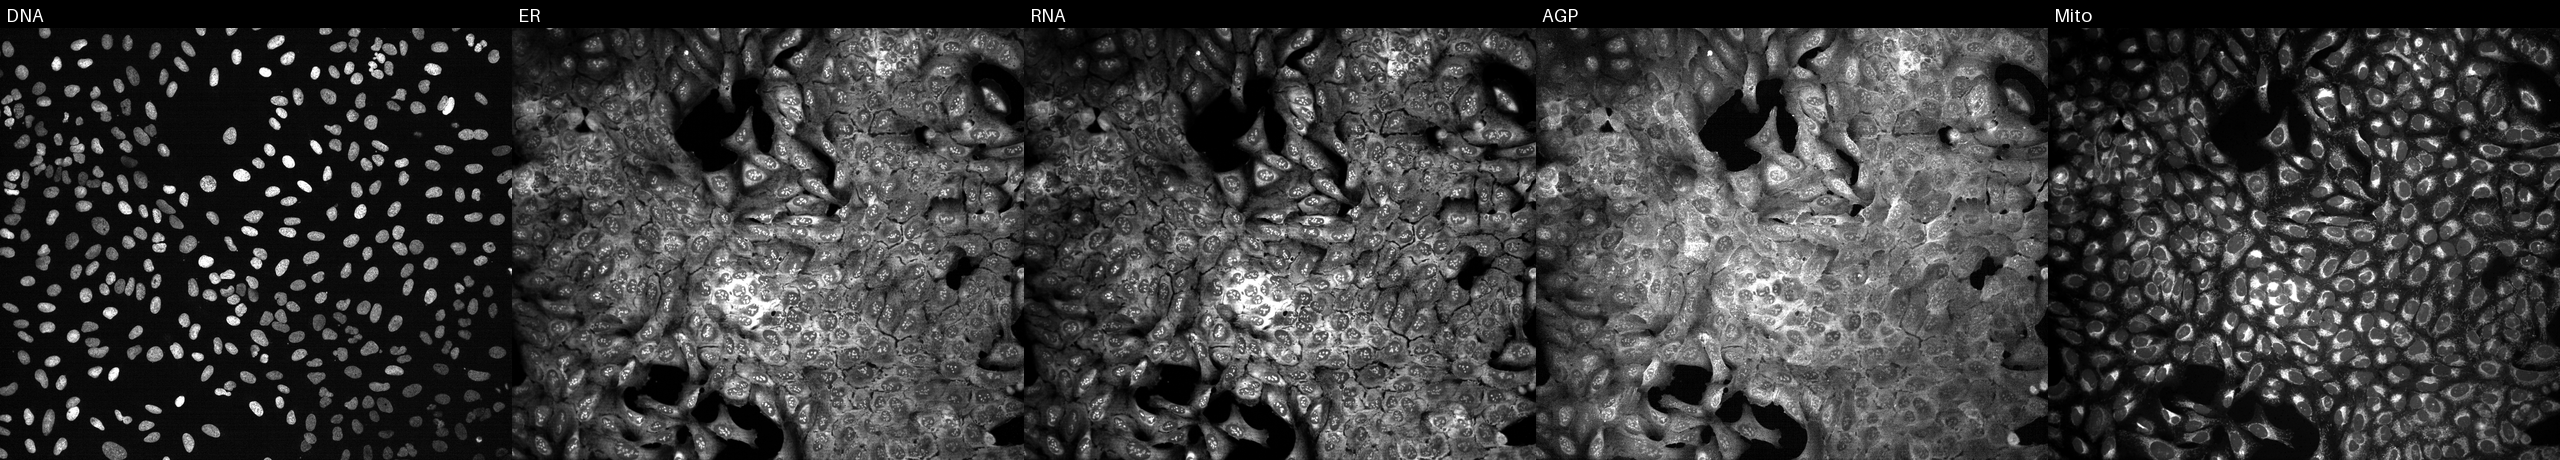
High-content fluorescence microscopy (Cell Painting). Cell line: U2OS. Perturbation: CRISPR-edited to disrupt DIO2 (JUMP id JCP2022_801817). The five panels, left to right, show DNA, ER, RNA, AGP, and Mito.